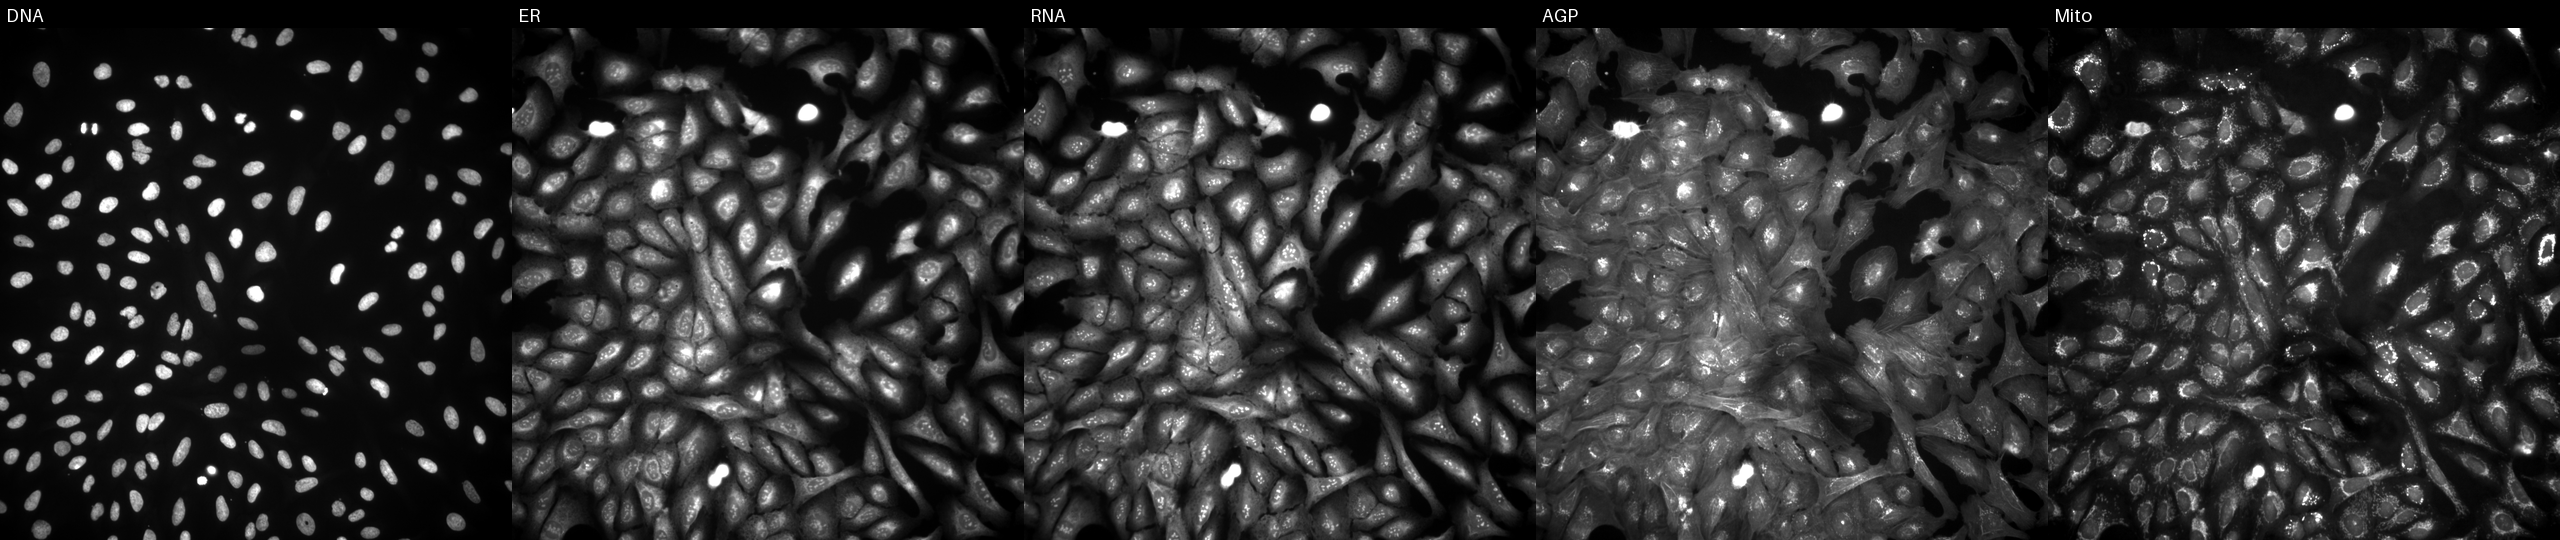
Five-channel Cell Painting image of U2OS cells with NOA1 overexpressed (ORF) (JUMP id JCP2022_904078). The five panels, left to right, show DNA, ER, RNA, AGP, and Mito. Source 4, plate BR00124790, well C17.